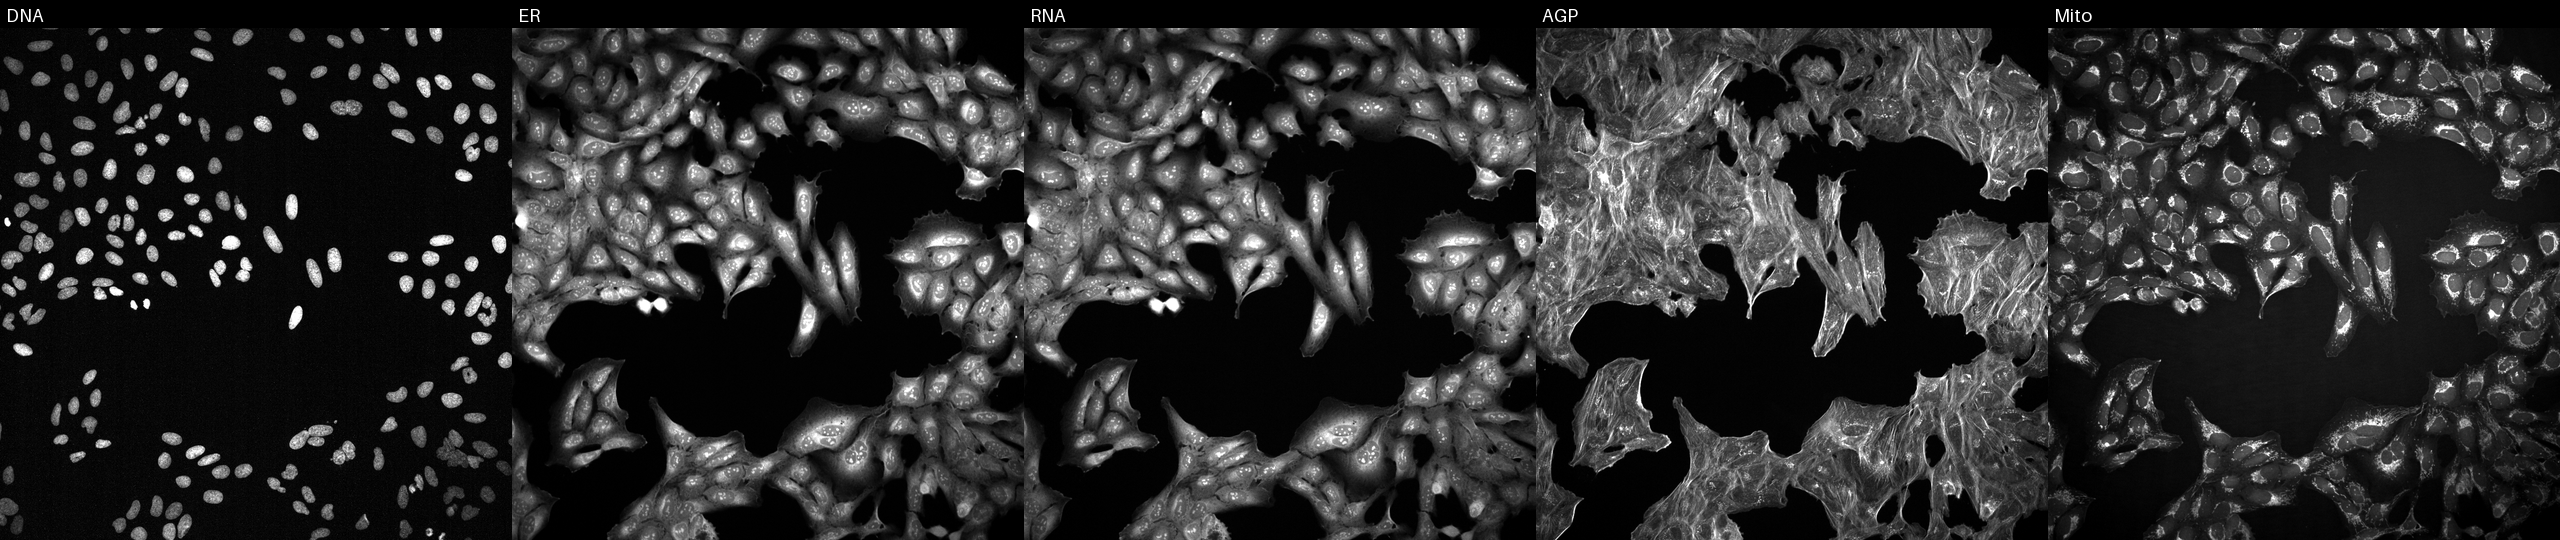
Five-channel Cell Painting image of U2OS cells treated with a small-molecule compound [SMILES: CC1Oc2cc(c[nH]c2=N)-c2c(nn(C)c2C#N)CN(C)C(=O)c2ccc(F)cc21]. Panels show, left to right, Hoechst 33342, concanavalin A, SYTO 14, phalloidin and WGA, MitoTracker. Source 2, plate 1053600674, well N15.